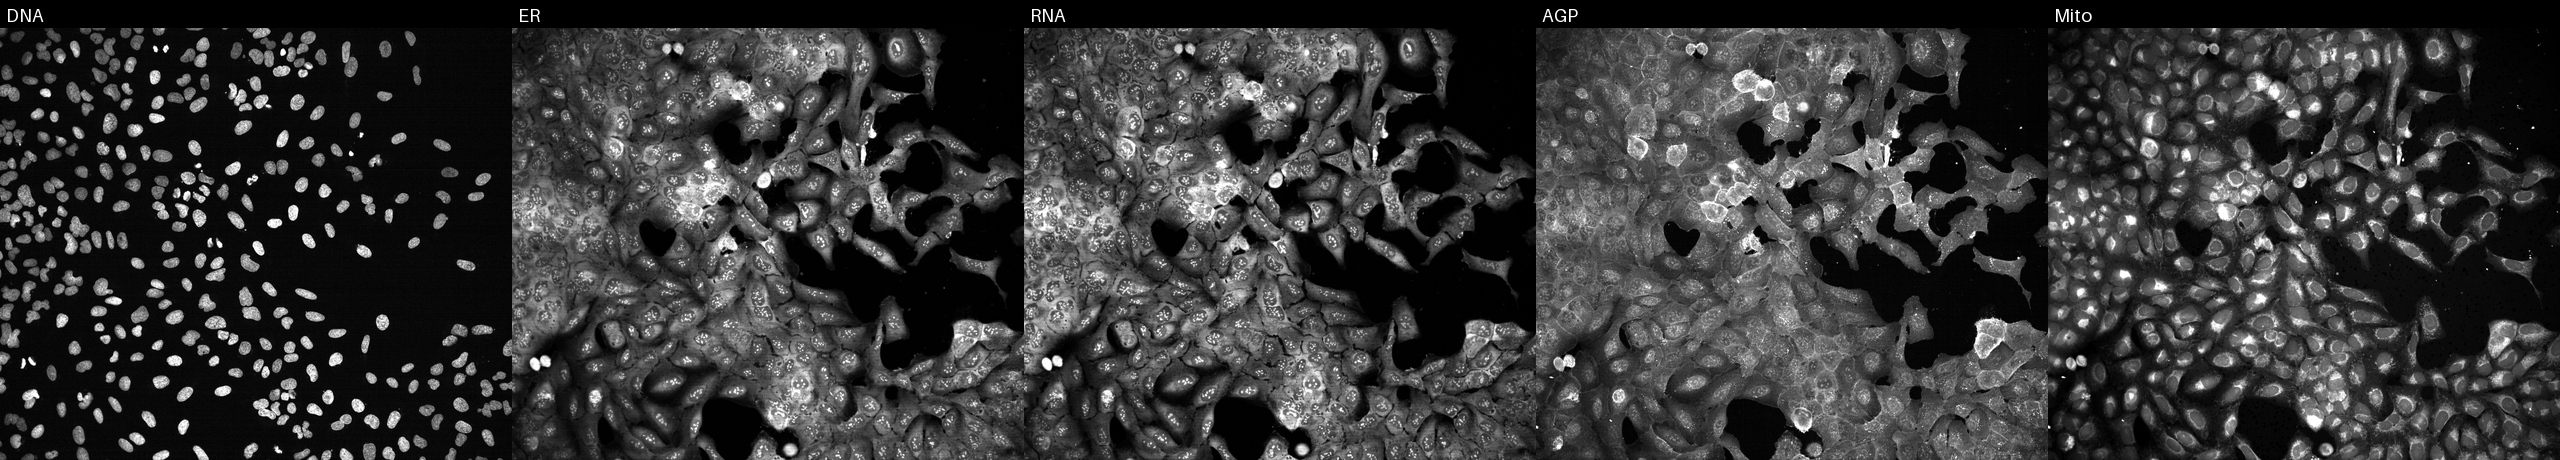
This image strip shows the five Cell Painting channels for a single field of U2OS cells CRISPR-edited to disrupt RDH14. From left to right: DNA (nuclei); ER (endoplasmic reticulum); RNA (nucleoli and cytoplasmic RNA); AGP (actin cytoskeleton, Golgi, and plasma membrane); Mito (mitochondria).